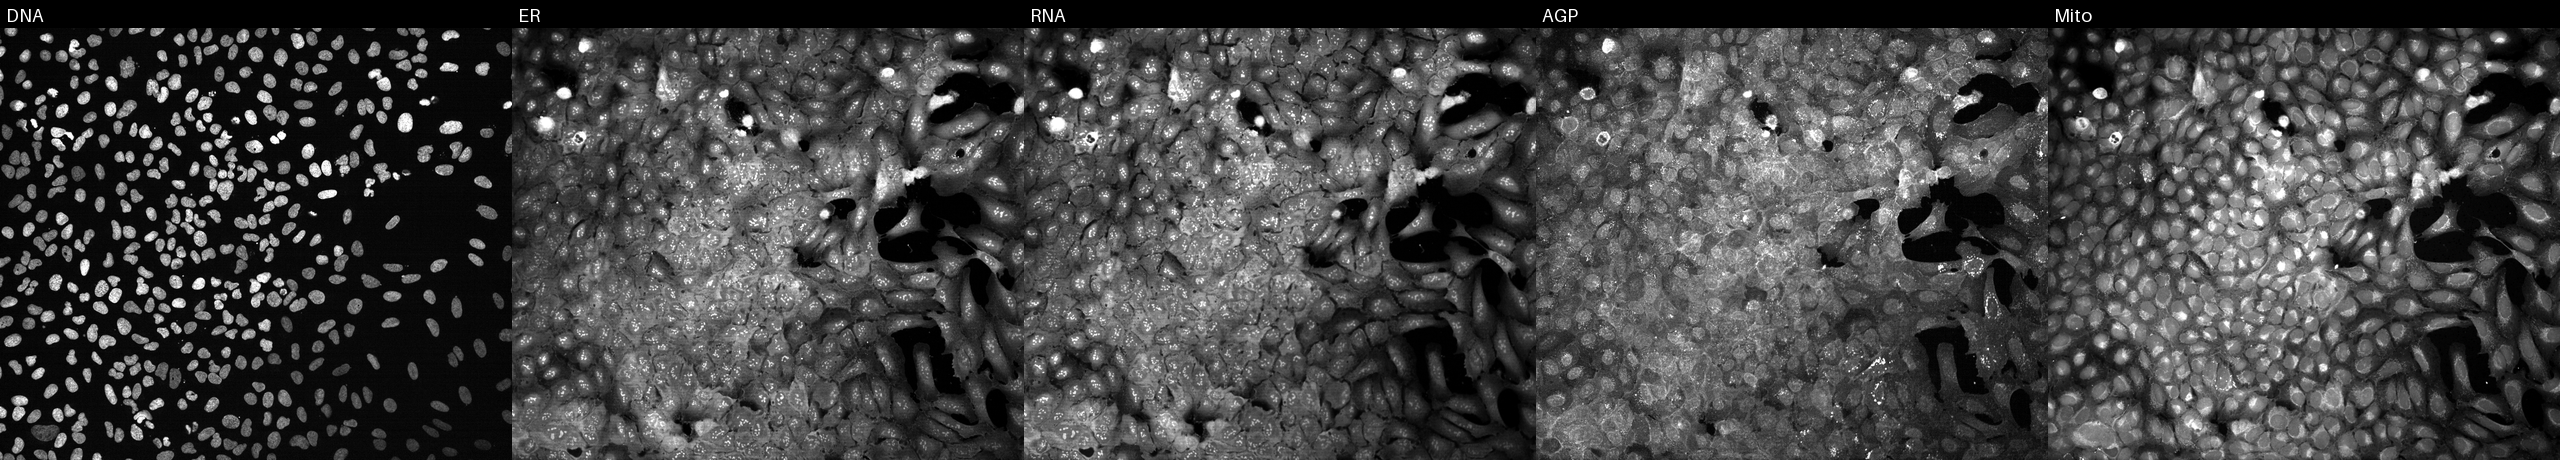
High-content fluorescence microscopy (Cell Painting). Cell line: U2OS. Perturbation: following CRISPR knockout of PIK3AP1. The five panels, left to right, show Hoechst 33342, concanavalin A, SYTO 14, phalloidin and WGA, MitoTracker. Source 13, plate CP-CC9-R1-01, well K19.